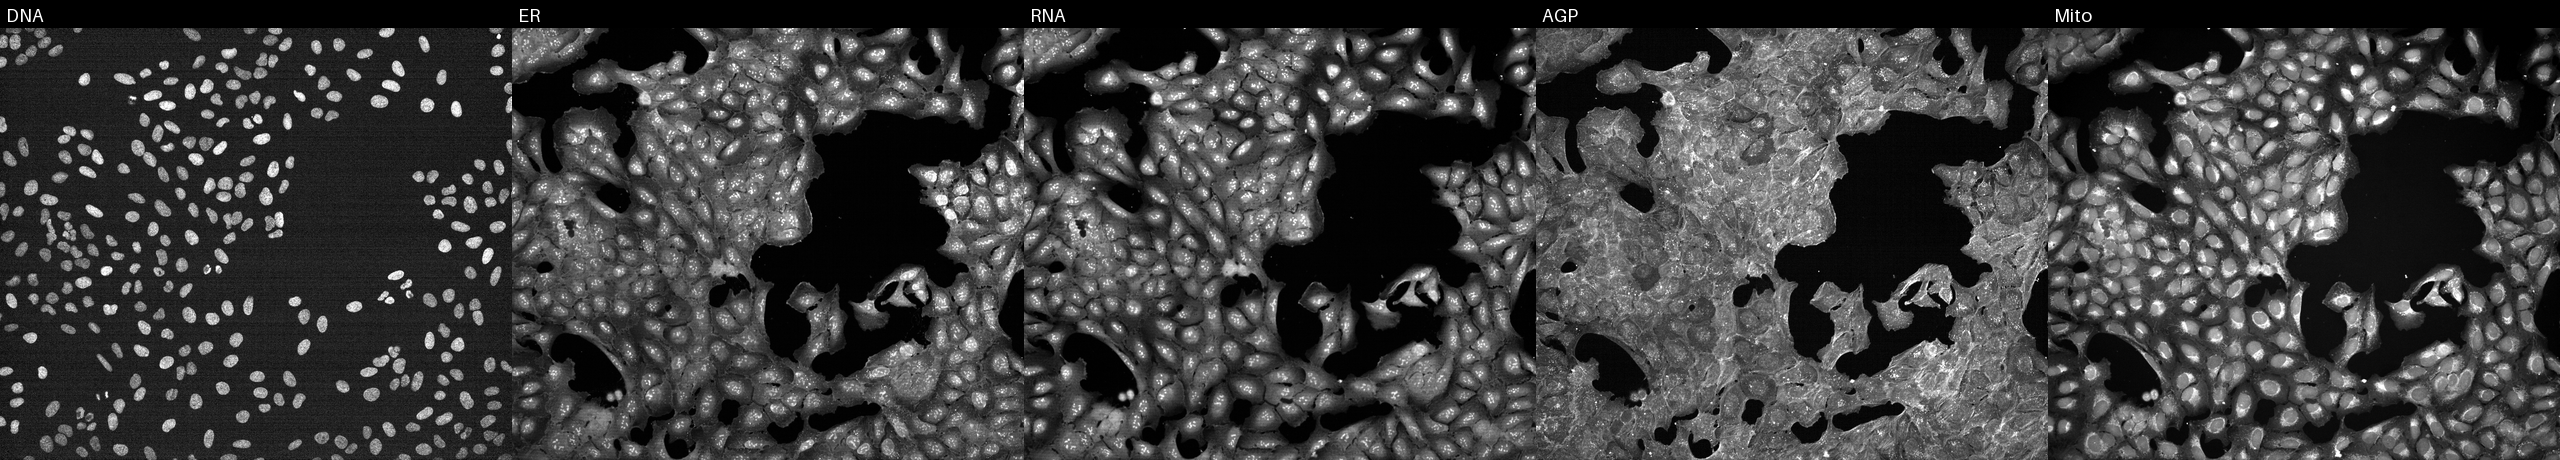
Five-channel Cell Painting image of U2OS cells exposed to DMSO alone as a negative control (JUMP id JCP2022_033924). Panels show, left to right, DNA (nuclei); ER (endoplasmic reticulum); RNA (nucleoli and cytoplasmic RNA); AGP (actin cytoskeleton, Golgi, and plasma membrane); Mito (mitochondria).